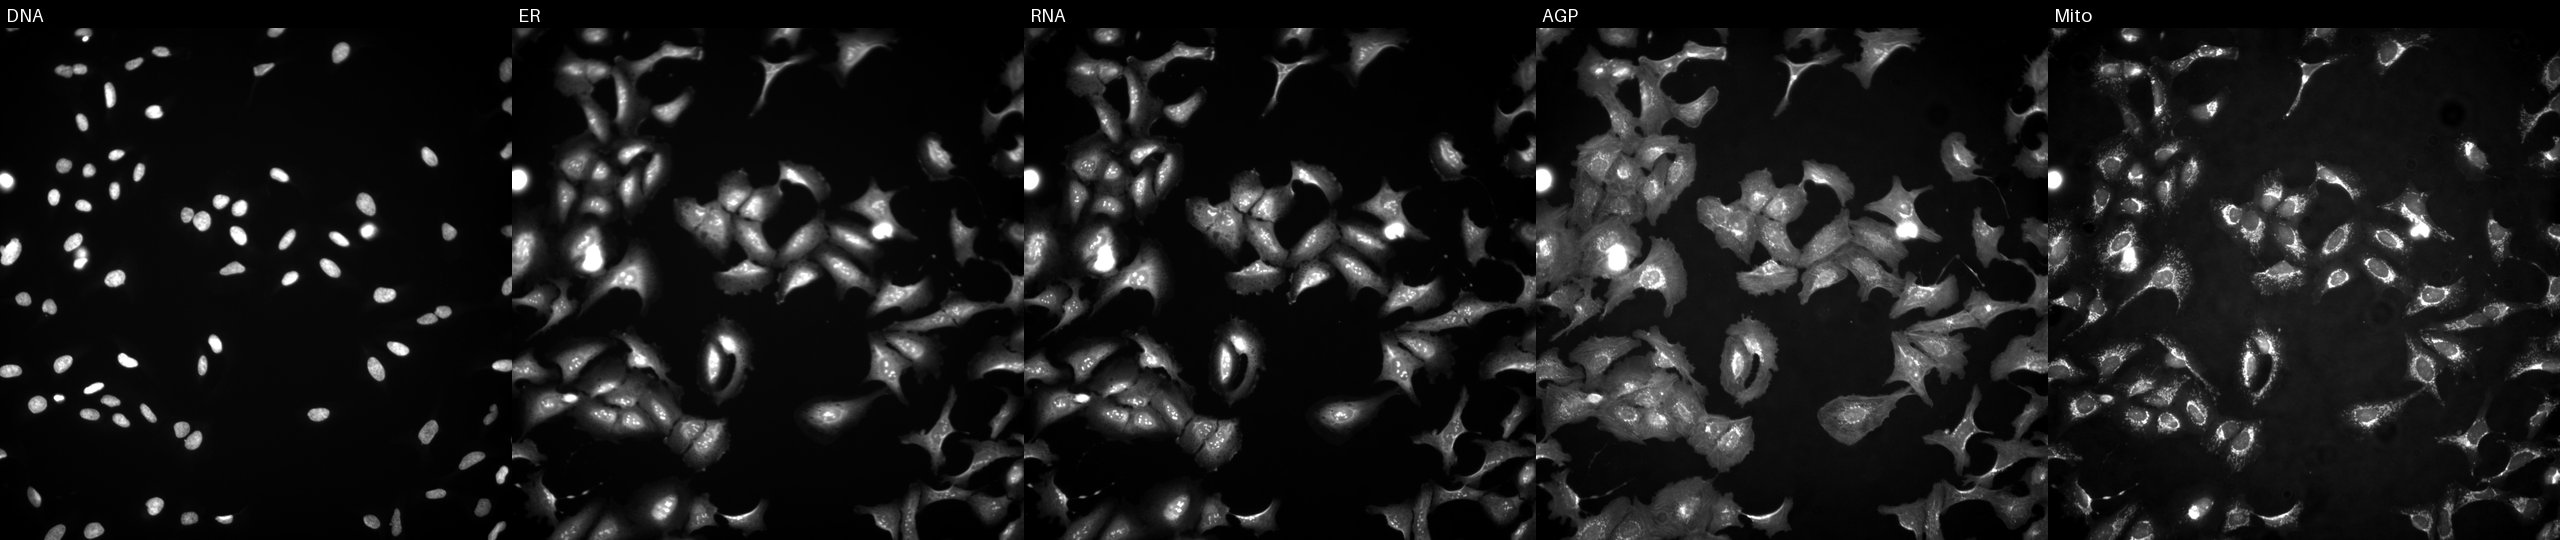
High-content fluorescence microscopy (Cell Painting). Cell line: U2OS. Perturbation: transduced with an ORF construct for PHTF1 (JUMP id JCP2022_910761). The five panels, left to right, show Hoechst 33342, concanavalin A, SYTO 14, phalloidin and WGA, MitoTracker.